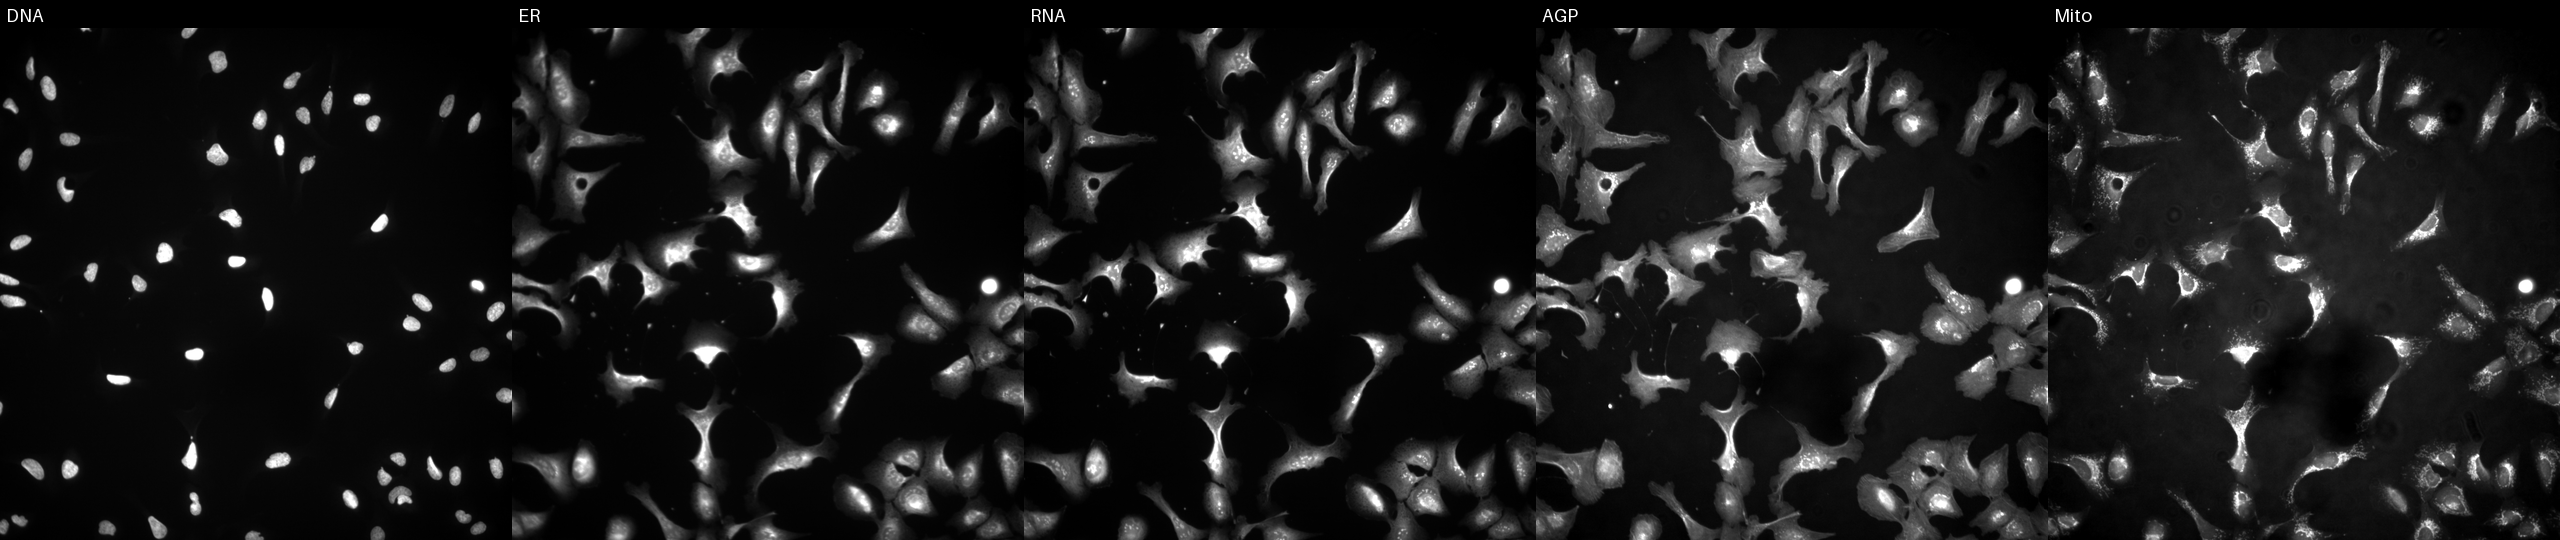
This image strip shows the five Cell Painting channels for a single field of U2OS cells overexpressing TTC39B via ORF transduction (JUMP id JCP2022_913453). Panels show, left to right, Hoechst 33342, concanavalin A, SYTO 14, phalloidin and WGA, MitoTracker. Source 4, plate BR00124790, well N02.